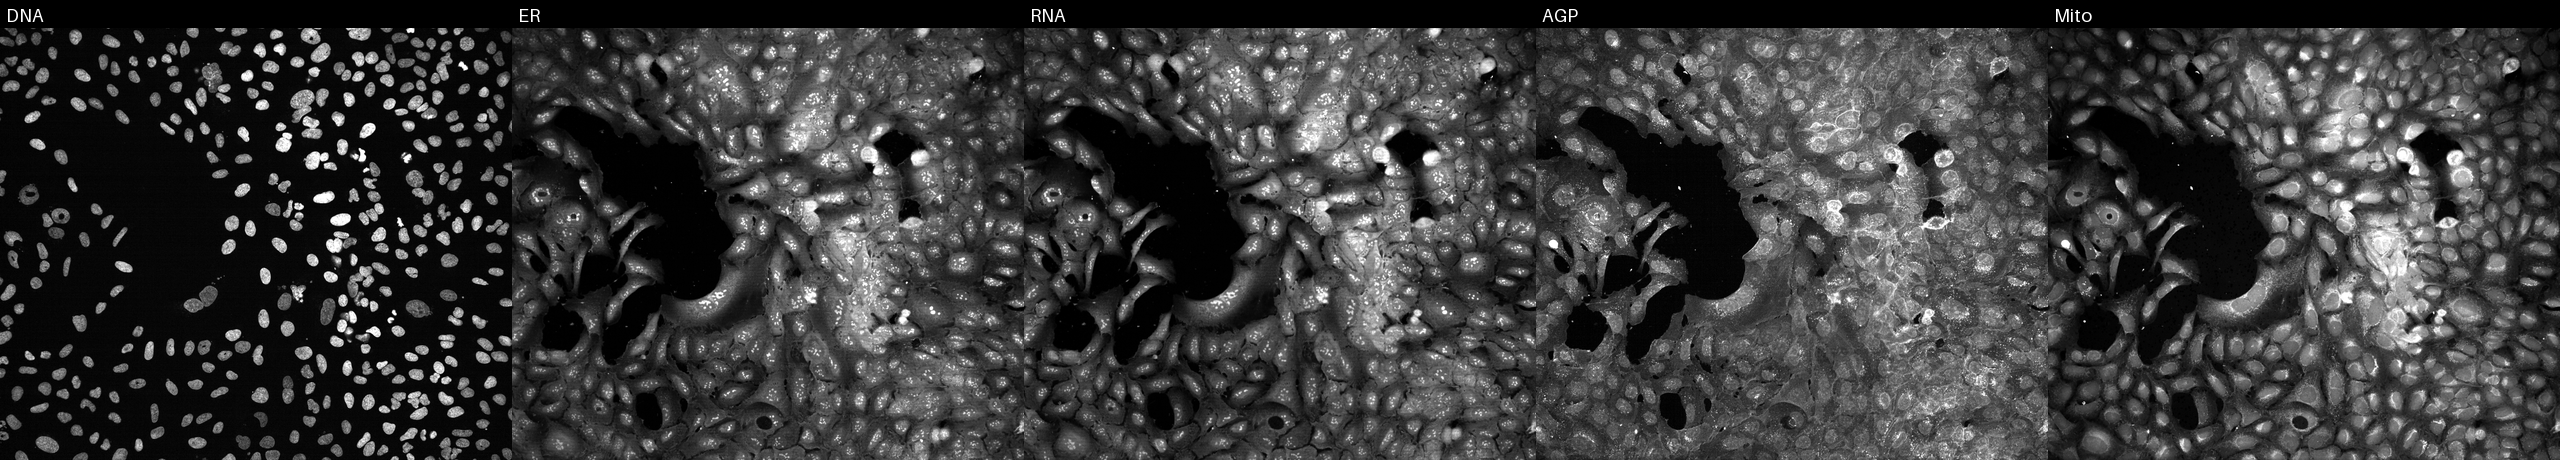
JUMP Cell Painting — CRISPR plate. U2OS cells CRISPR-edited to disrupt IDO1. From left to right: DNA (nuclei); ER (endoplasmic reticulum); RNA (nucleoli and cytoplasmic RNA); AGP (actin cytoskeleton, Golgi, and plasma membrane); Mito (mitochondria).